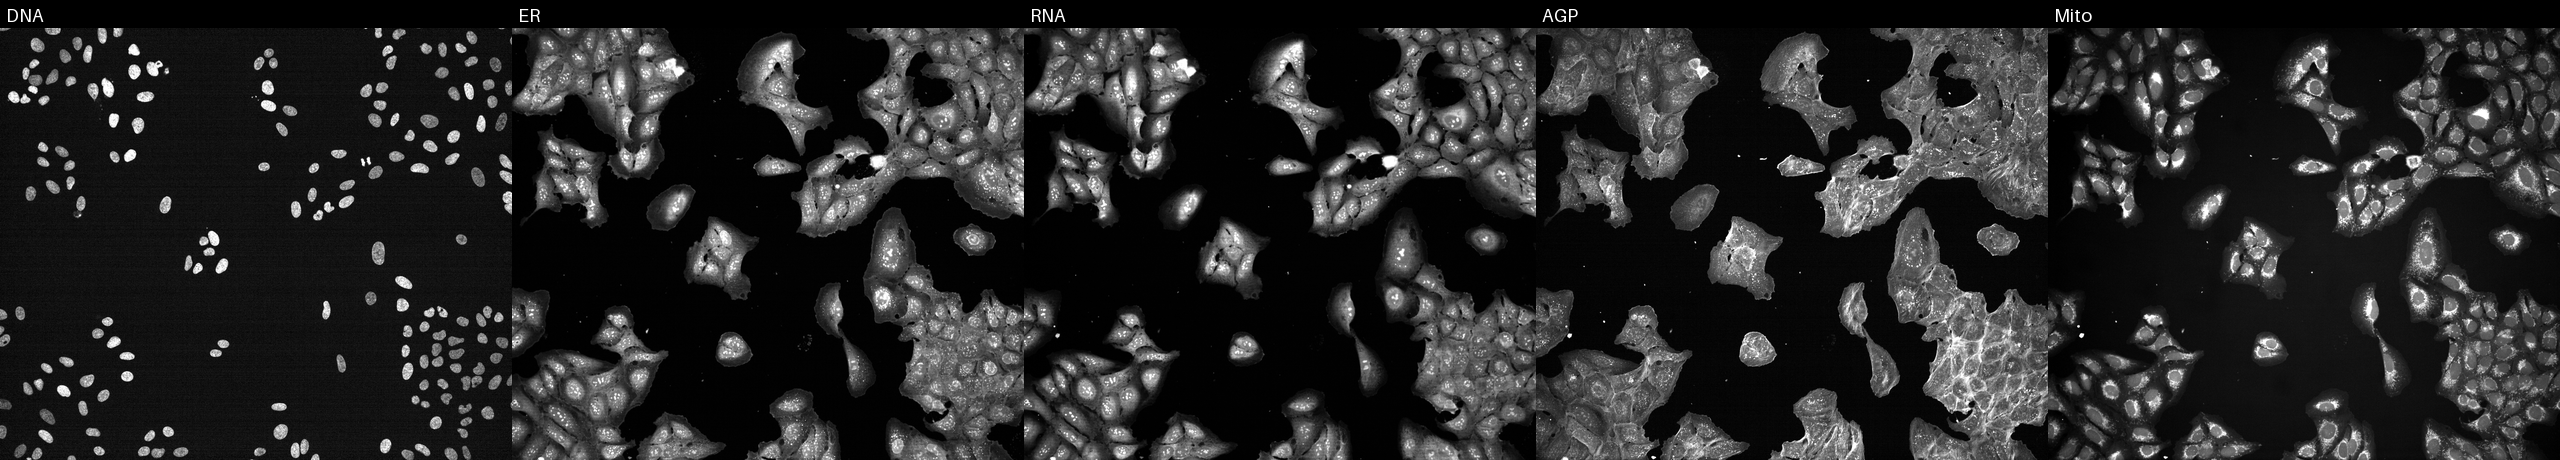
High-content fluorescence microscopy (Cell Painting). Cell line: U2OS. Perturbation: perturbed with a small-molecule compound (InChIKey CDJNNOJINJAXPV-UHFFFAOYSA-N) [SMILES: Cc1cc(-c2nc(-c3ccc(OC(F)(F)F)cc3)no2)nn1Cc1ccnc(N2CCN(C3CC3)CC2)c1] (JUMP id JCP2022_010382). Panels show, left to right, DNA, ER, RNA, AGP, and Mito.